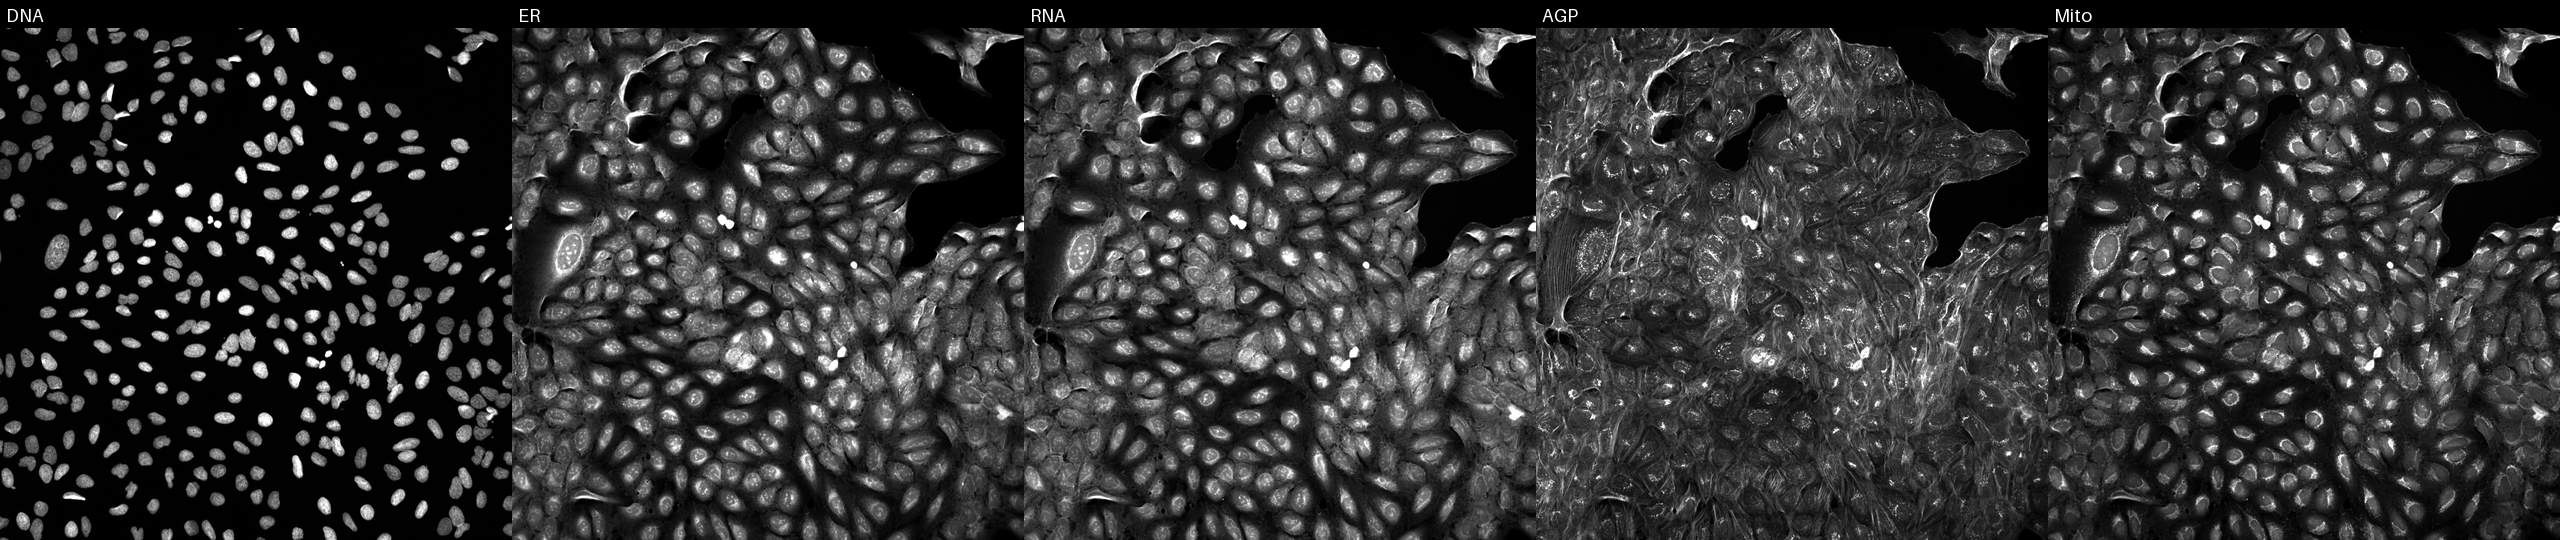
High-content fluorescence microscopy (Cell Painting). Cell line: U2OS. Perturbation: treated with a small-molecule compound (InChIKey UGOGBLQQDNPDIH-UHFFFAOYSA-N) (JUMP id JCP2022_089073). From left to right: DNA, ER, RNA, AGP, and Mito.